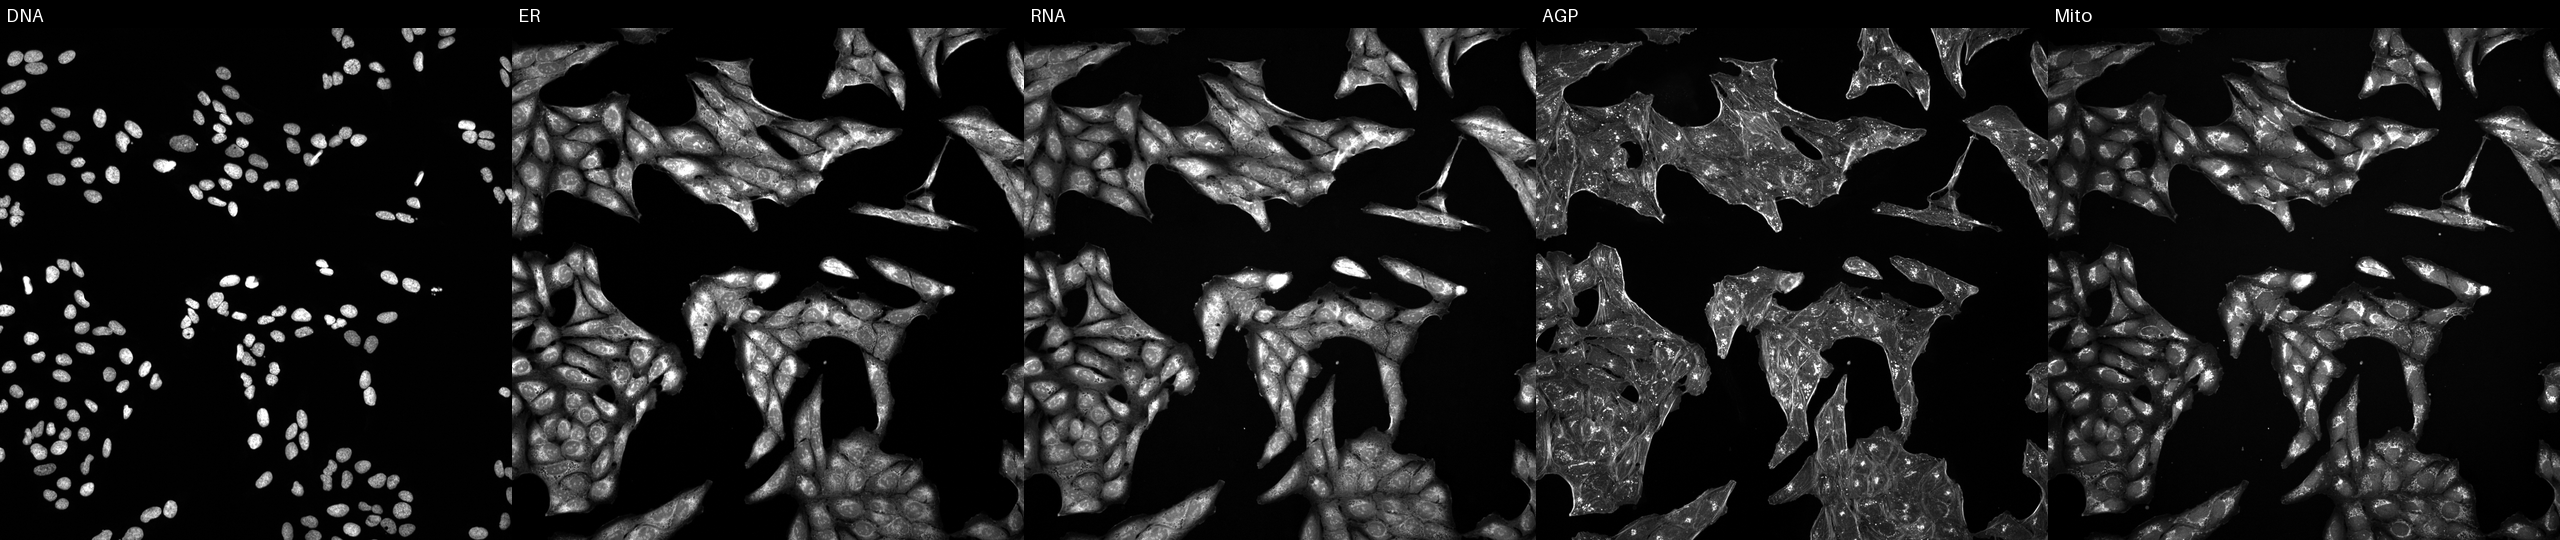
JUMP Cell Painting — TARGET2 plate. U2OS cells exposed to a small-molecule compound (JUMP id JCP2022_045036). Channels (left→right): DNA, ER, RNA, AGP, and Mito.